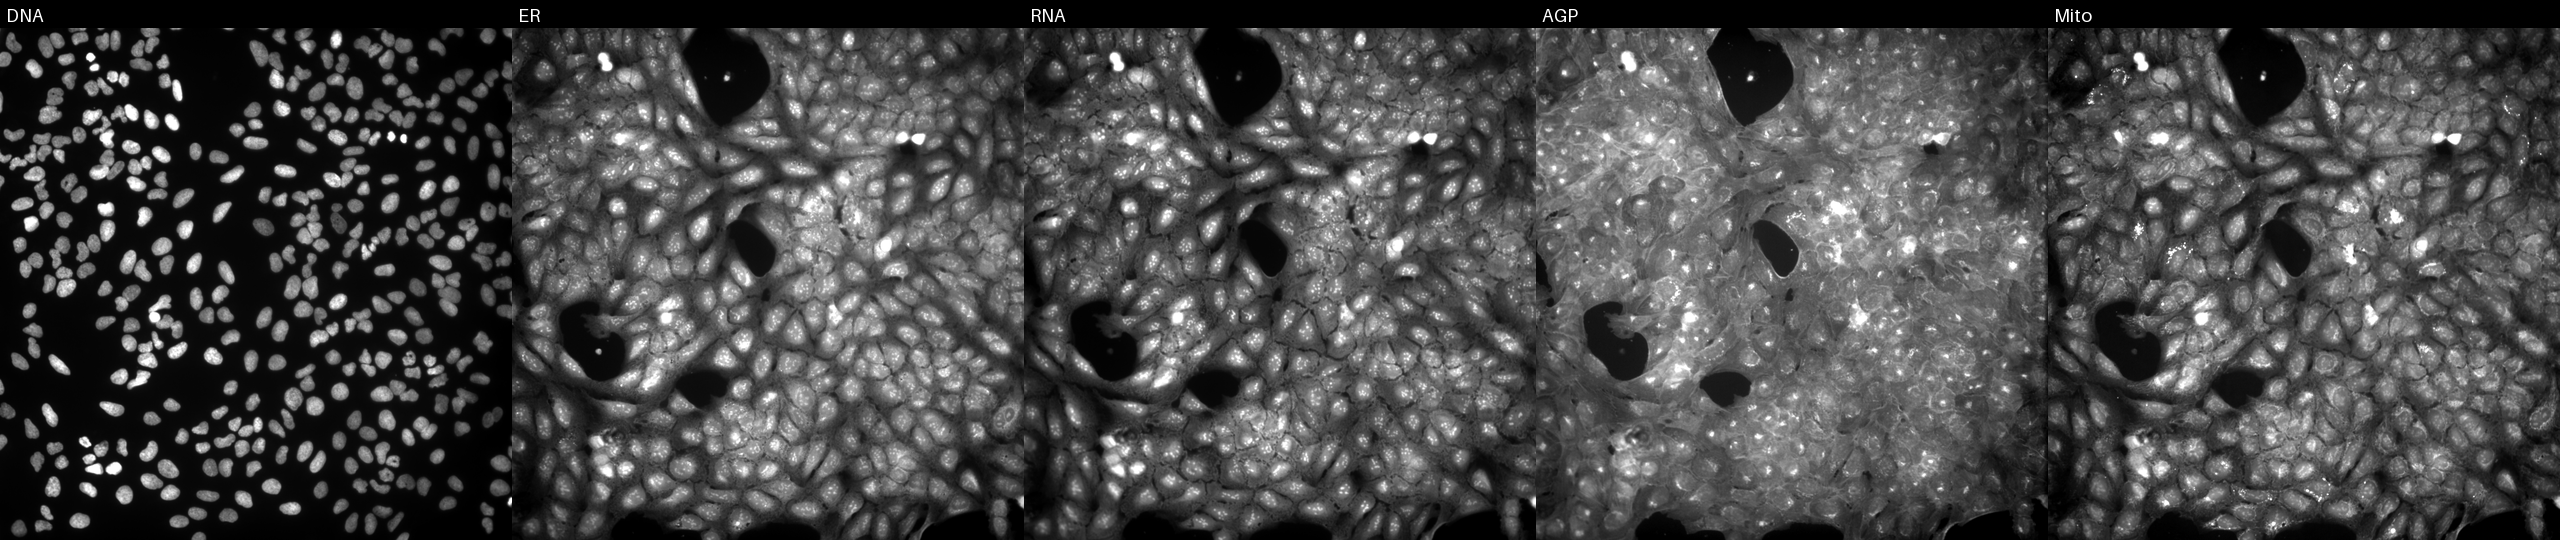
This image strip shows the five Cell Painting channels for a single field of U2OS cells treated with a small-molecule compound. Panels show, left to right, DNA, ER, RNA, AGP, and Mito.